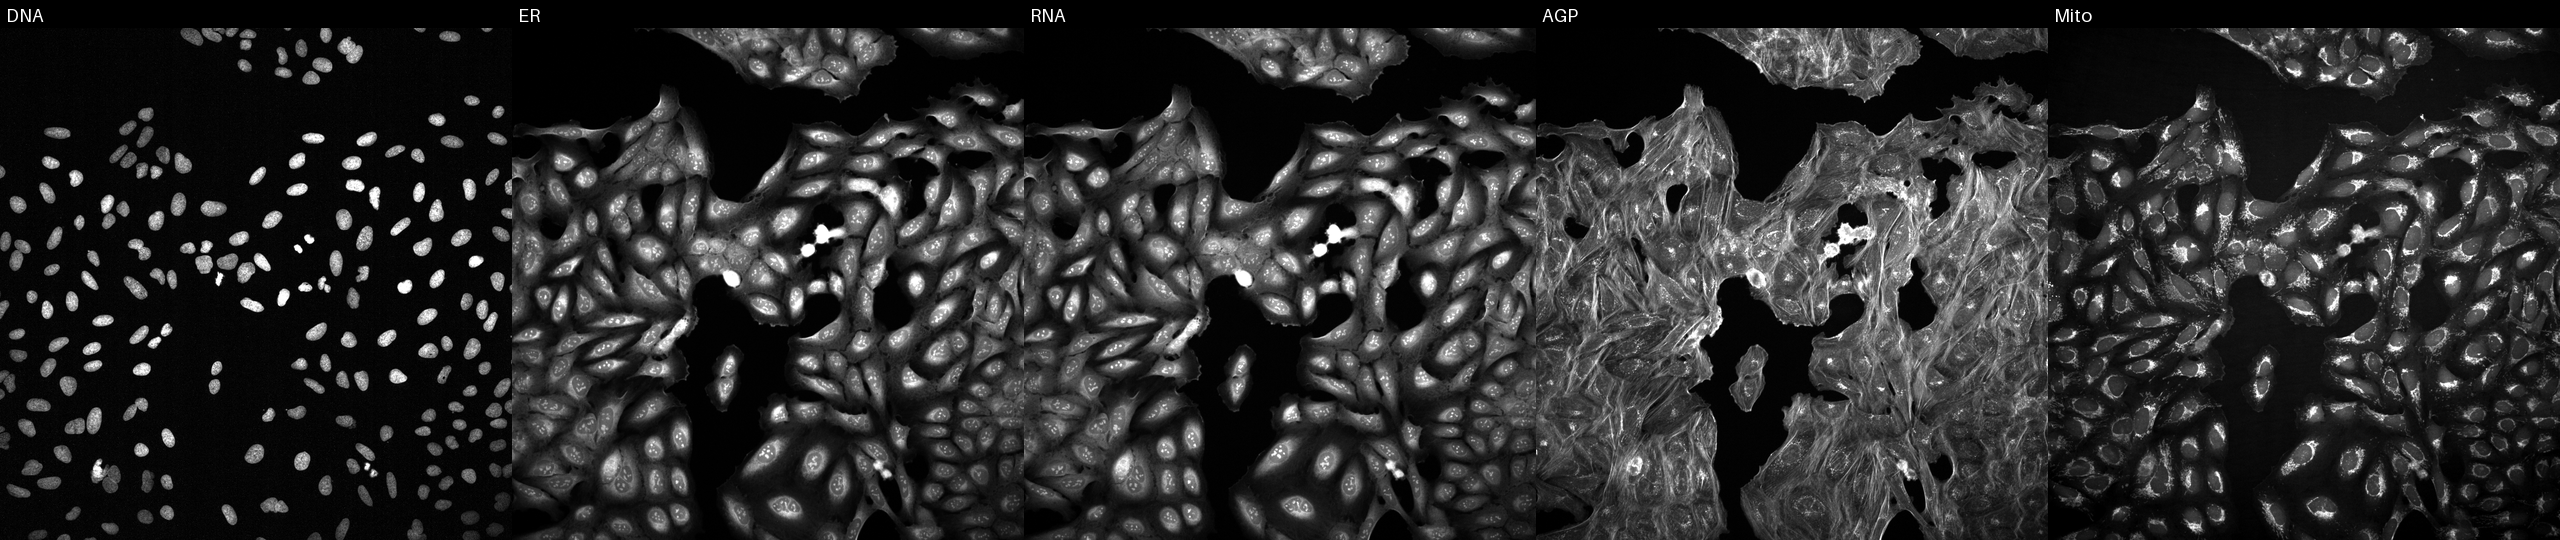
JUMP Cell Painting — TARGET2 plate. U2OS cells treated with DMSO vehicle only (negative control) (JUMP id JCP2022_033924). Channels (left→right): DNA, ER, RNA, AGP, and Mito. Source 2, plate 1053600674, well P11.